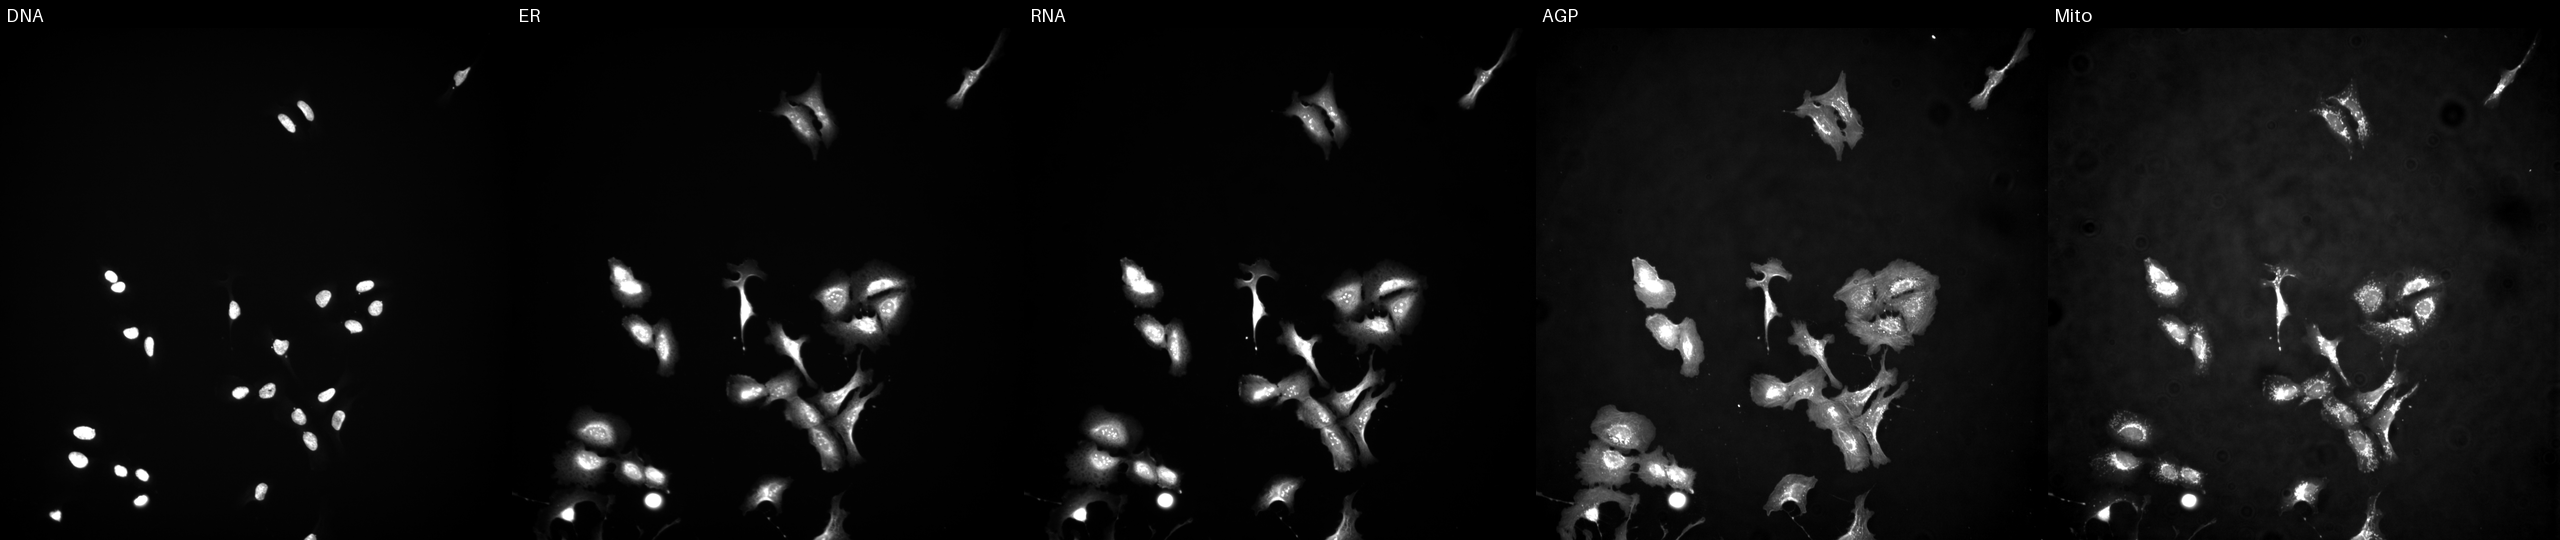
U2OS cells, Cell Painting assay, overexpressing CIB1 via ORF transduction (JUMP id JCP2022_913990). From left to right: DNA, ER, RNA, AGP, and Mito. Each panel is percentile-stretched 16-bit fluorescence. Source 4, plate BR00123945, well K01.